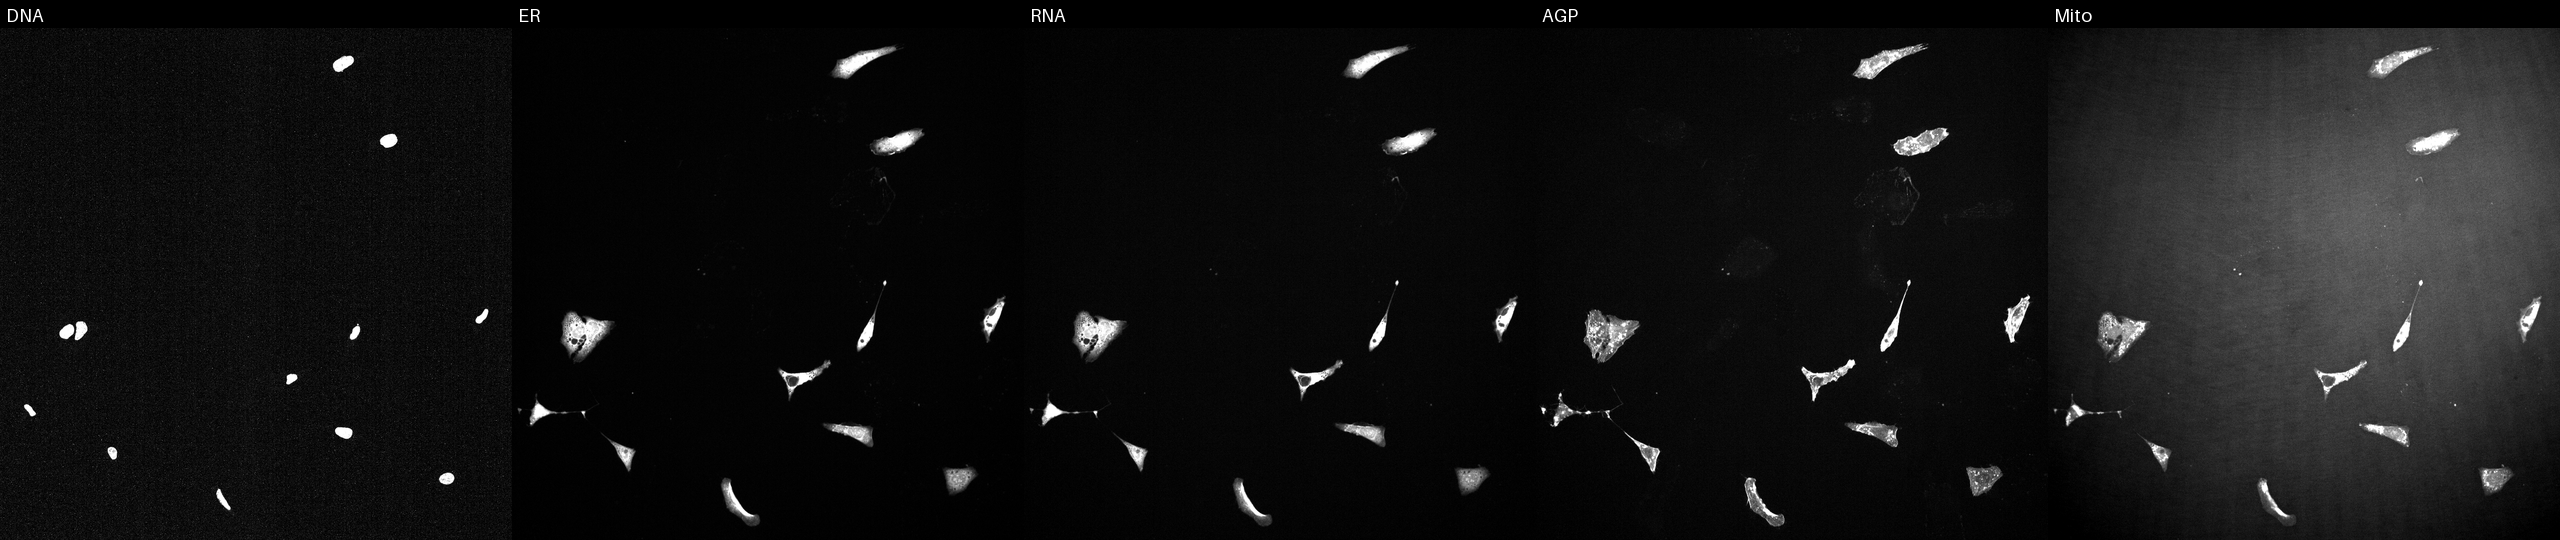
Panels show, left to right, DNA, ER, RNA, AGP, and Mito. U2OS osteosarcoma cells treated with a small-molecule compound (InChIKey PHXJVRSECIGDHY-UHFFFAOYSA-N). Cell Painting assay, JUMP-CP dataset.